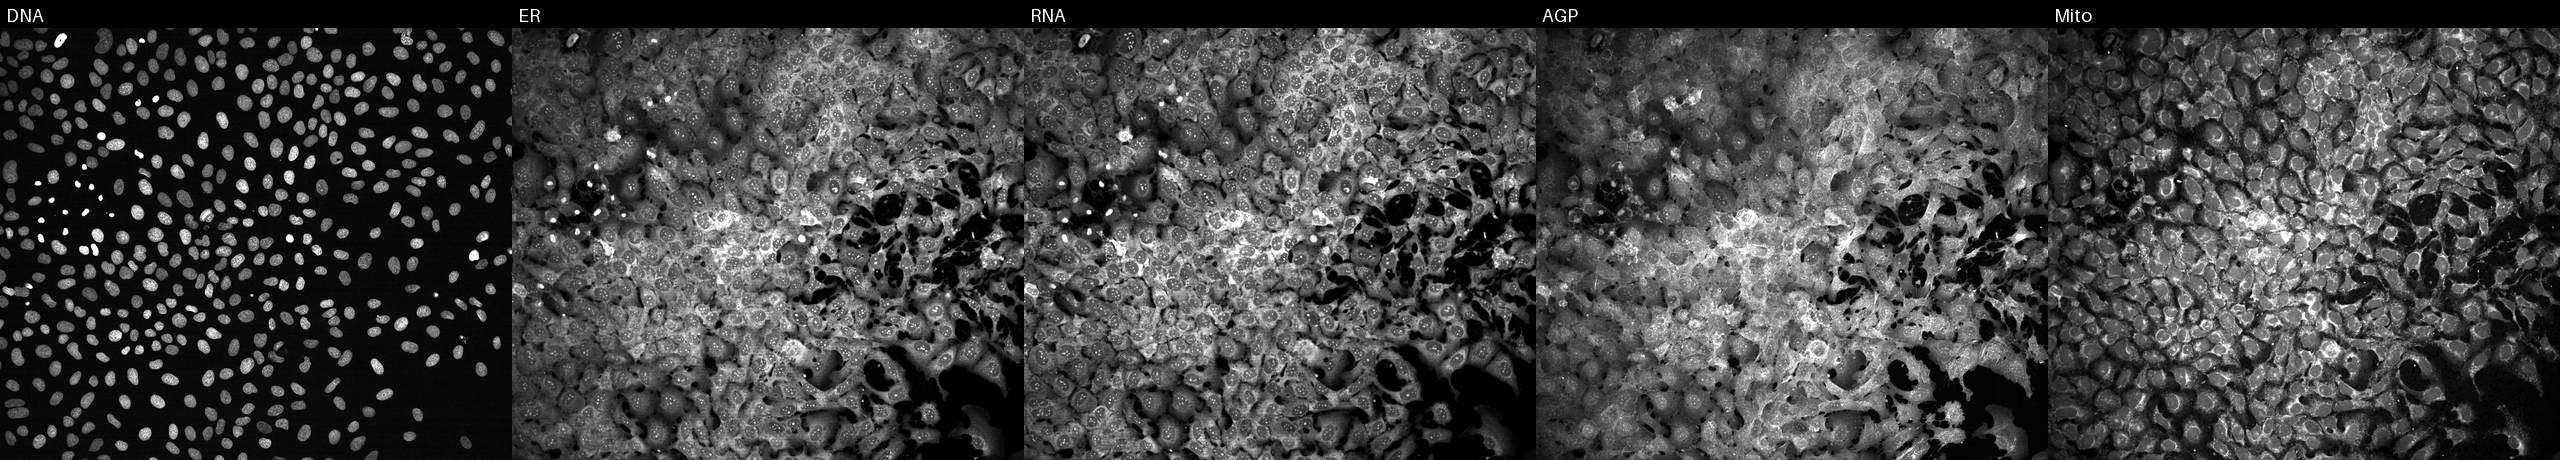
This image strip shows the five Cell Painting channels for a single field of U2OS cells treated with FK-866 (positive-control compound) (JUMP id JCP2022_046054). From left to right: DNA (nuclei); ER (endoplasmic reticulum); RNA (nucleoli and cytoplasmic RNA); AGP (actin cytoskeleton, Golgi, and plasma membrane); Mito (mitochondria).